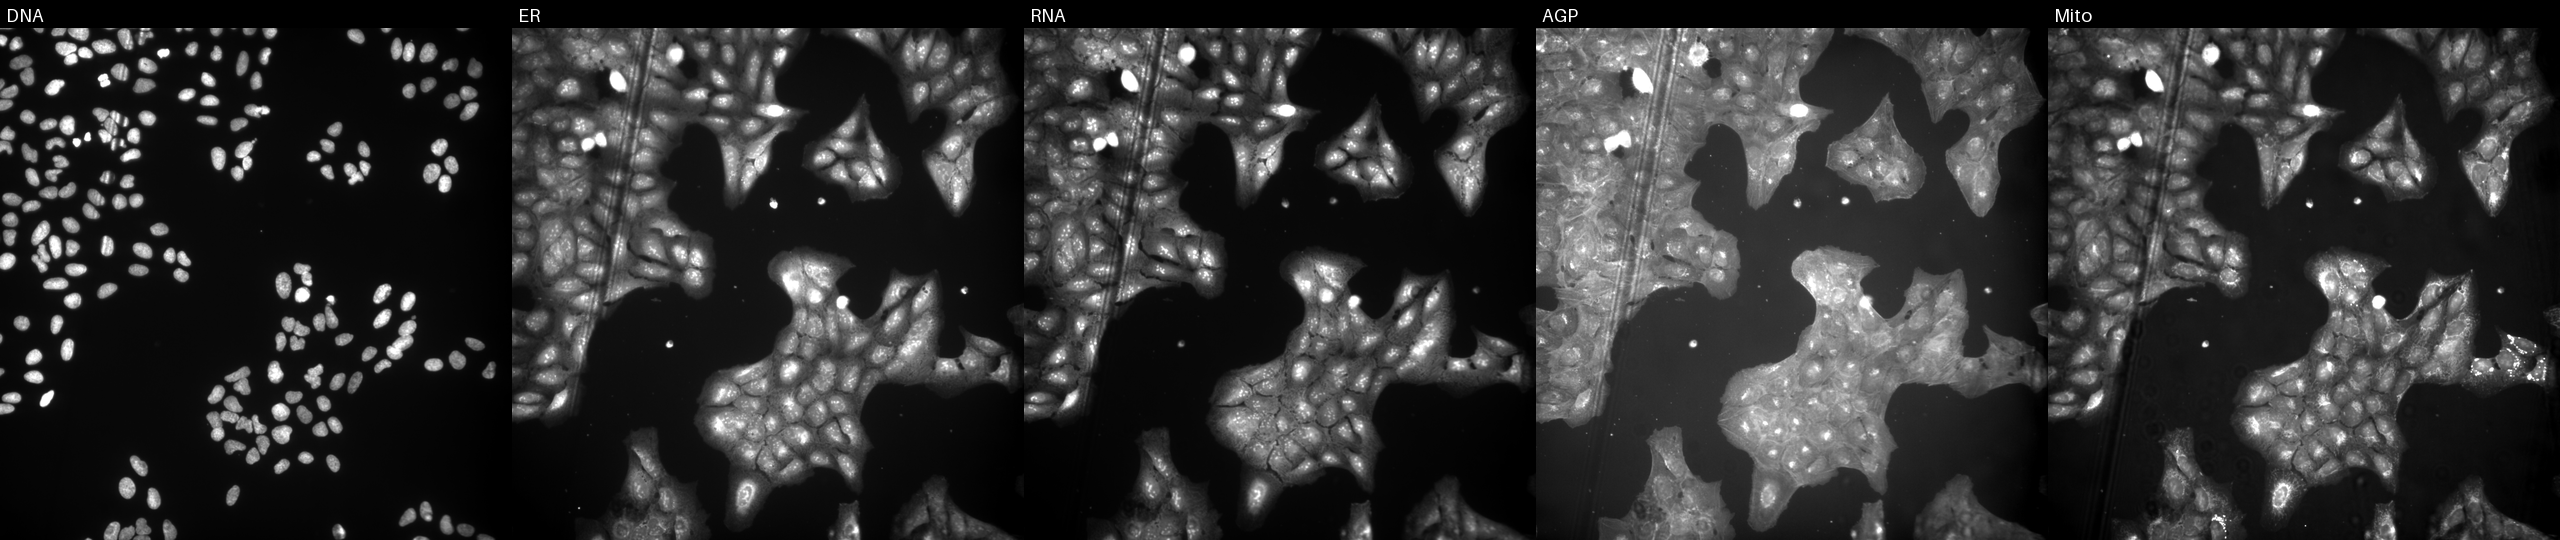
This image strip shows the five Cell Painting channels for a single field of U2OS cells treated with a small-molecule compound (InChIKey XAUYKEJTKUTLSM-UHFFFAOYSA-N) [SMILES: COc1ccccc1NC(=O)c1ccc([N+](=O)[O-])cc1[N+](=O)[O-]]. The five panels, left to right, show DNA (nuclei); ER (endoplasmic reticulum); RNA (nucleoli and cytoplasmic RNA); AGP (actin cytoskeleton, Golgi, and plasma membrane); Mito (mitochondria).